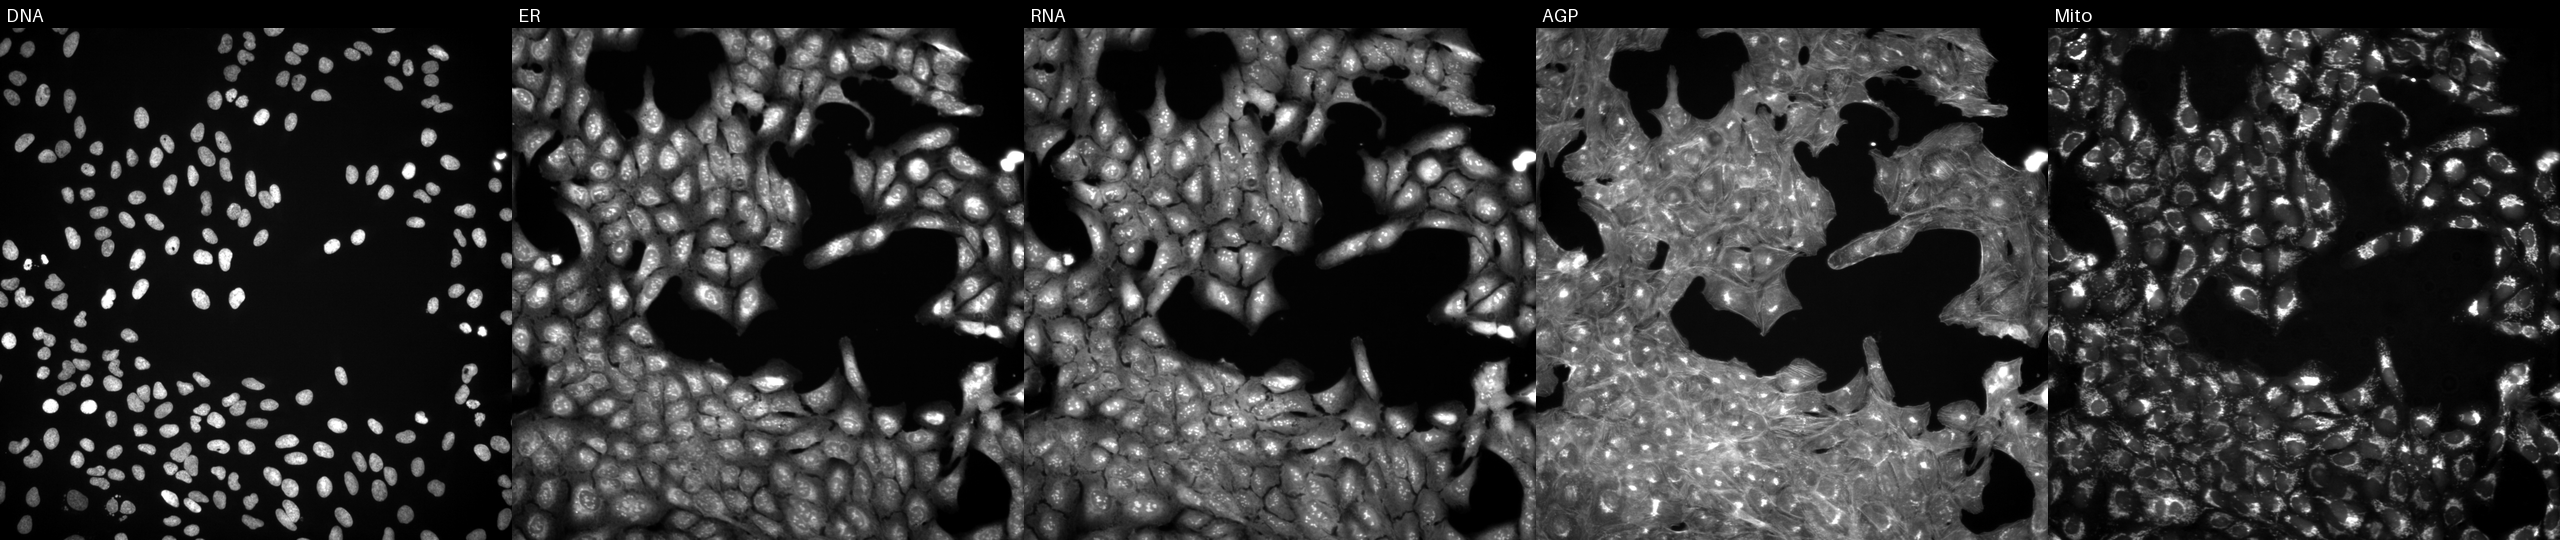
Five-channel Cell Painting image of U2OS cells exposed to DMSO alone as a negative control. The five panels, left to right, show Hoechst 33342, concanavalin A, SYTO 14, phalloidin and WGA, MitoTracker. Source 3, plate JCPQC051, well O12.